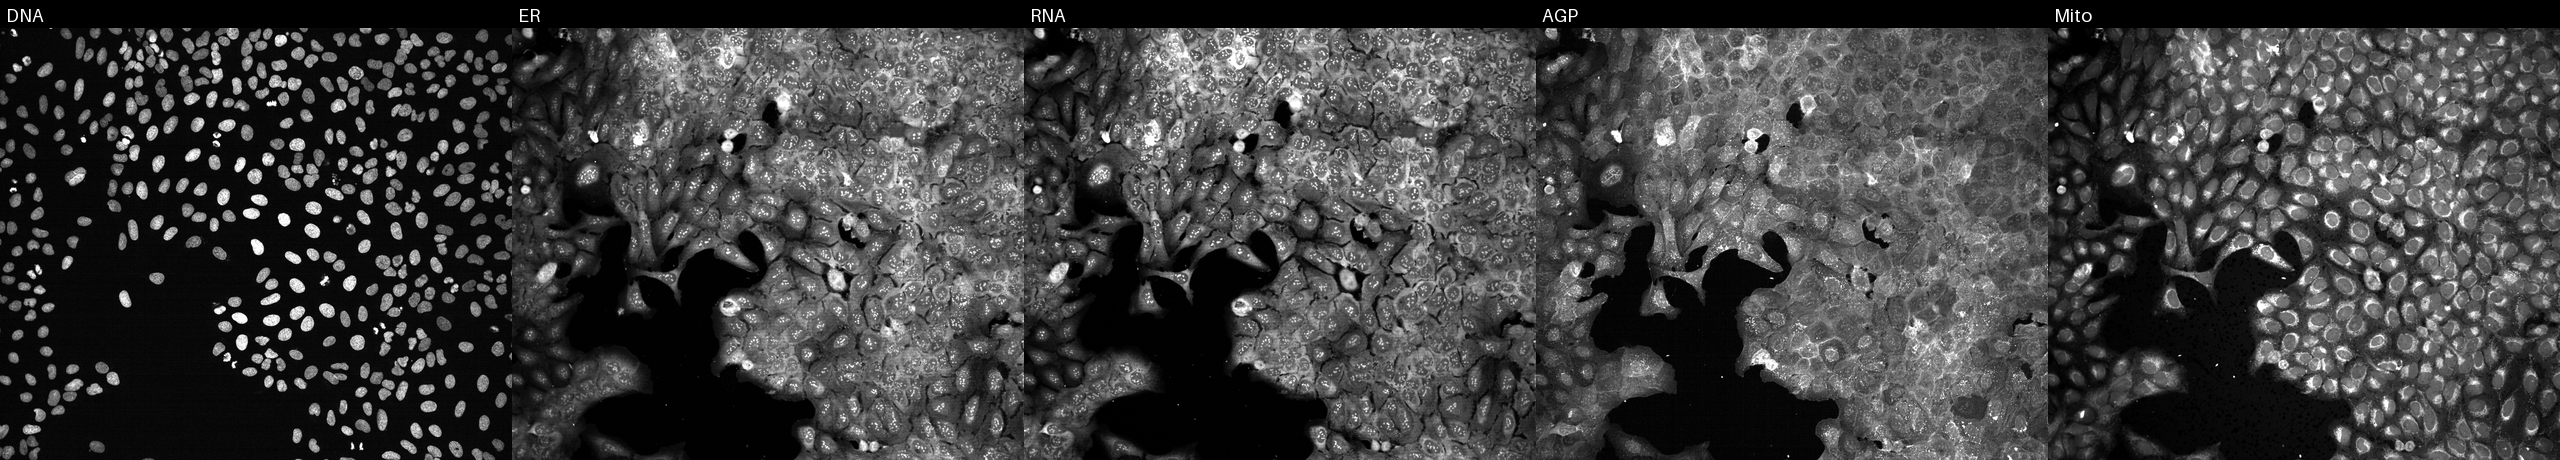
JUMP Cell Painting — CRISPR plate. U2OS cells treated with aloxistatin (positive-control compound). Channels (left→right): Hoechst 33342, concanavalin A, SYTO 14, phalloidin and WGA, MitoTracker. Source 13, plate CP-CC9-R5-01, well E24.